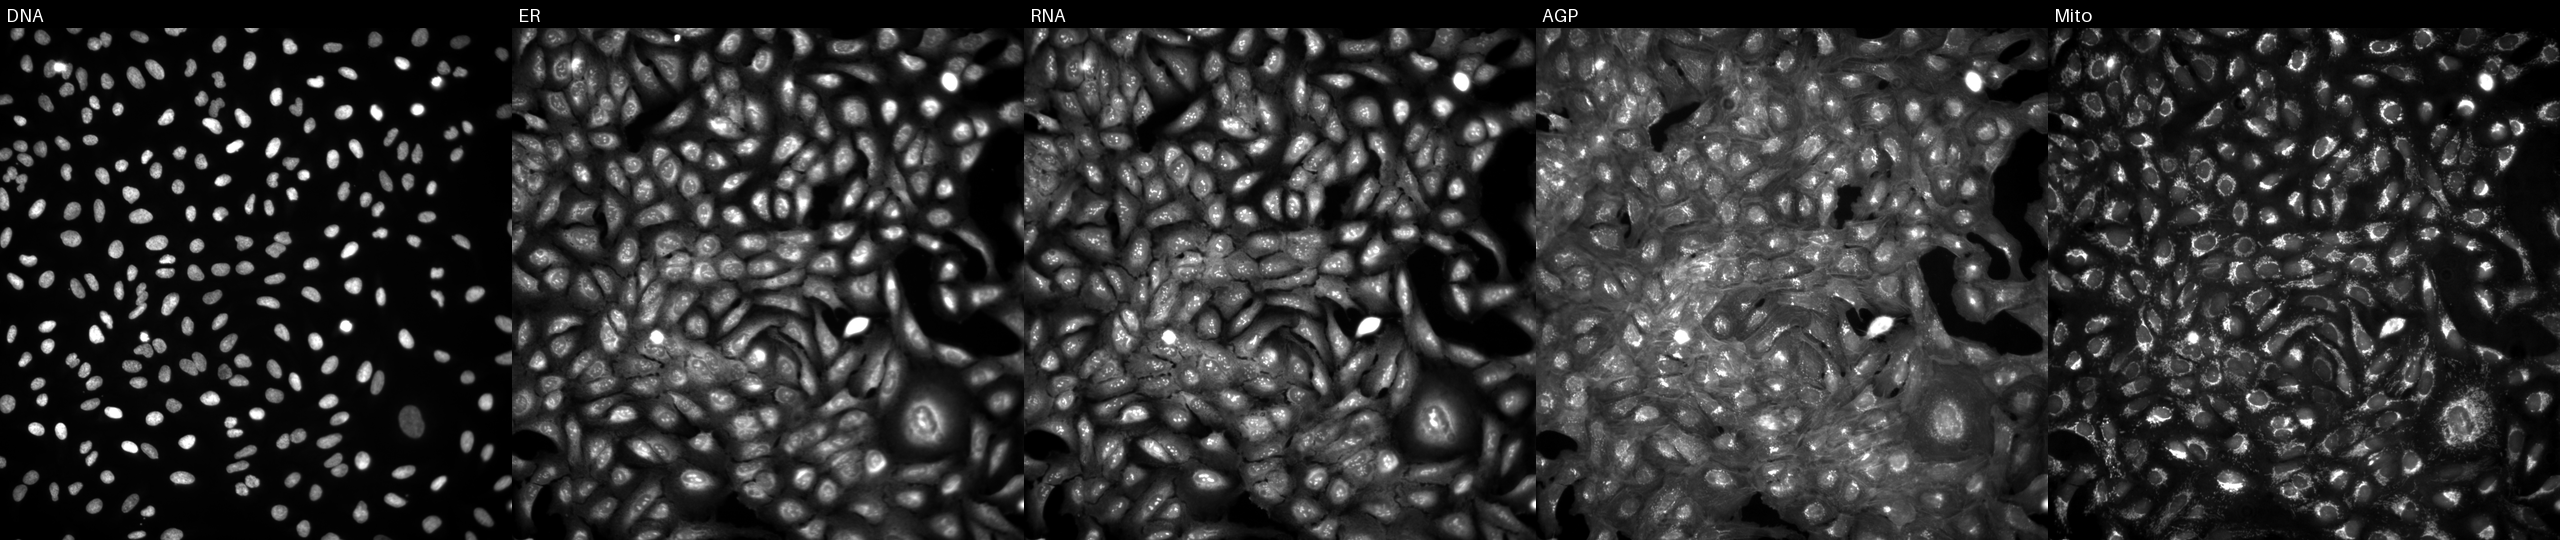
This image strip shows the five Cell Painting channels for a single field of U2OS cells in an empty control well (no perturbation) (JUMP id JCP2022_999999). Panels show, left to right, DNA (nuclei); ER (endoplasmic reticulum); RNA (nucleoli and cytoplasmic RNA); AGP (actin cytoskeleton, Golgi, and plasma membrane); Mito (mitochondria). Source 4, plate BR00124793, well N21.